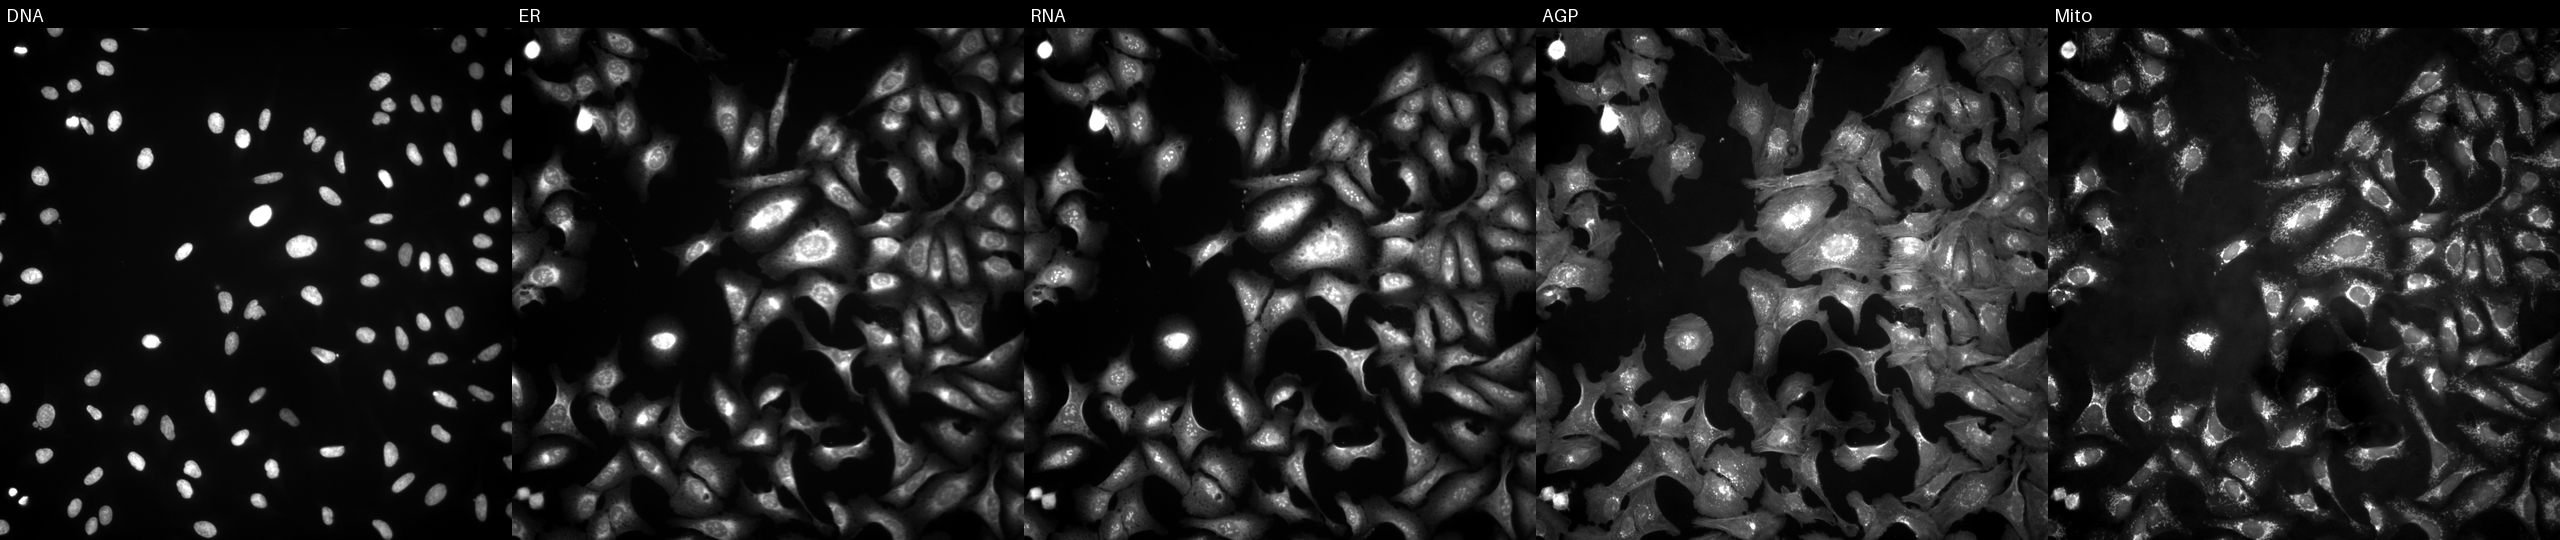
This image strip shows the five Cell Painting channels for a single field of U2OS cells overexpressing EXOSC8 via ORF transduction. Panels show, left to right, DNA (nuclei); ER (endoplasmic reticulum); RNA (nucleoli and cytoplasmic RNA); AGP (actin cytoskeleton, Golgi, and plasma membrane); Mito (mitochondria).